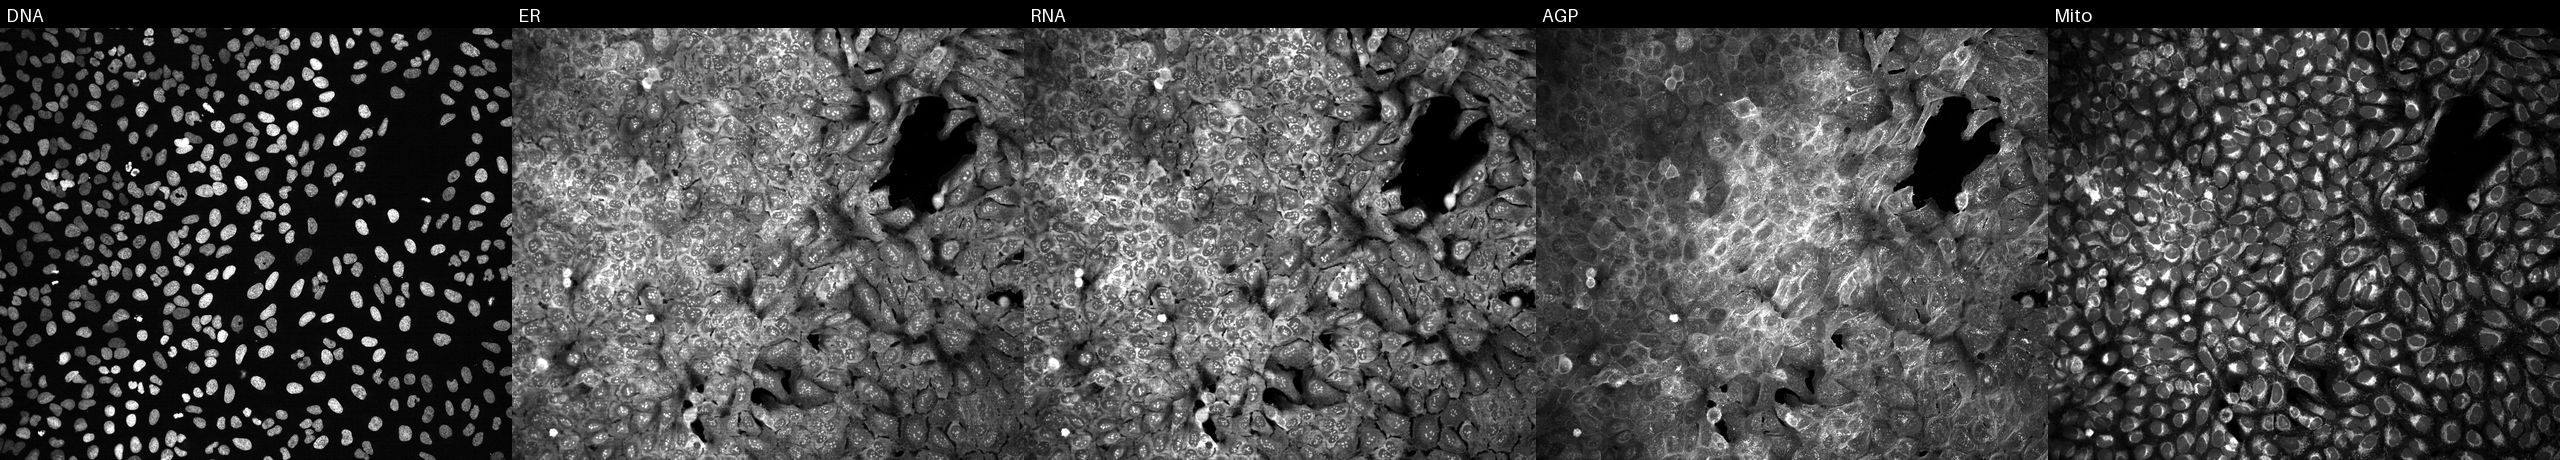
JUMP Cell Painting — CRISPR plate. U2OS cells with CES4A knocked out by CRISPR (JUMP id JCP2022_801266). Panels show, left to right, Hoechst 33342, concanavalin A, SYTO 14, phalloidin and WGA, MitoTracker. Source 13, plate CP-CC9-R6-19, well I22.